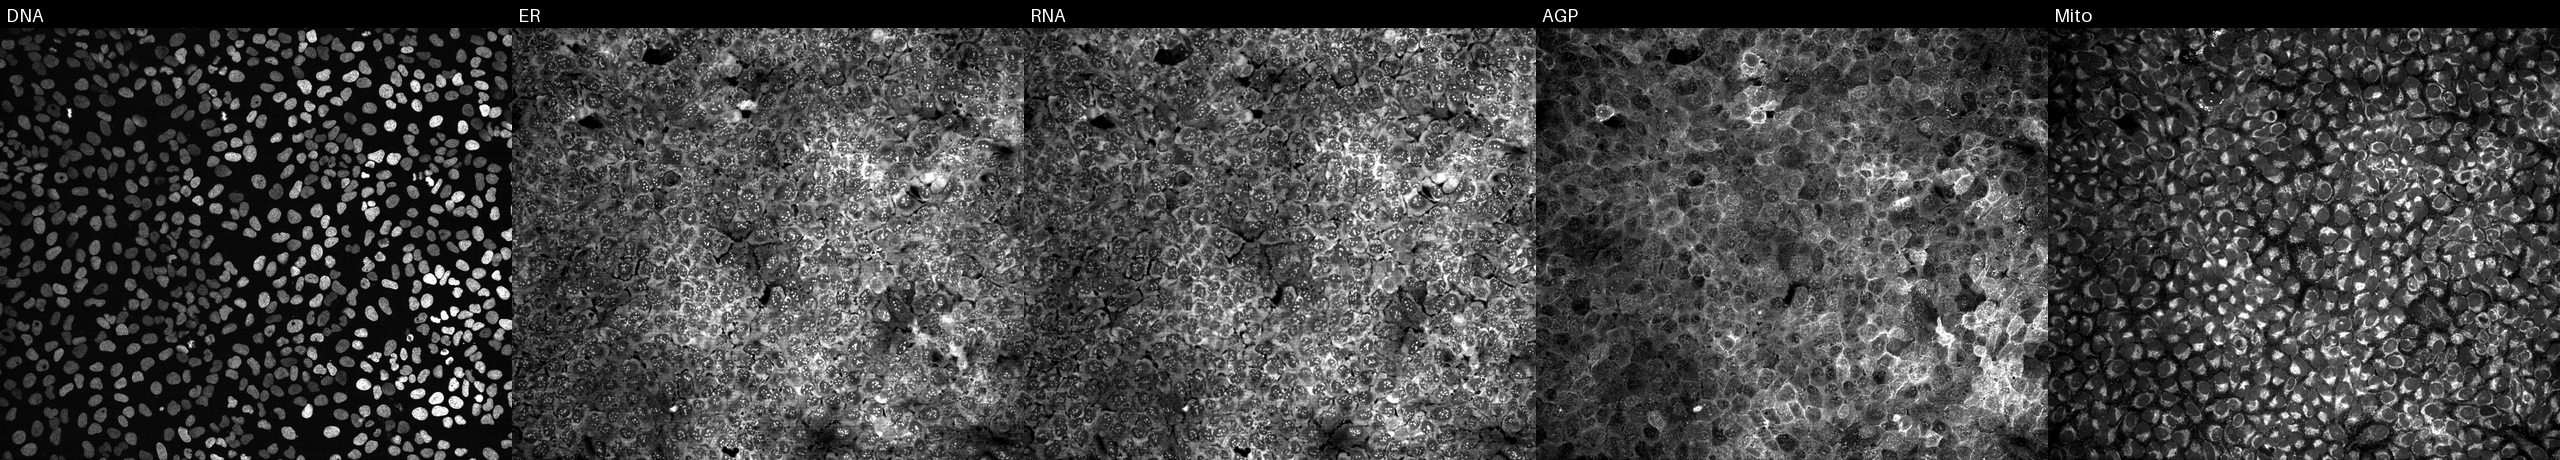
JUMP Cell Painting — CRISPR plate. U2OS cells exposed to the positive-control compound dexamethasone (JUMP id JCP2022_025848). Panels show, left to right, DNA (nuclei); ER (endoplasmic reticulum); RNA (nucleoli and cytoplasmic RNA); AGP (actin cytoskeleton, Golgi, and plasma membrane); Mito (mitochondria).